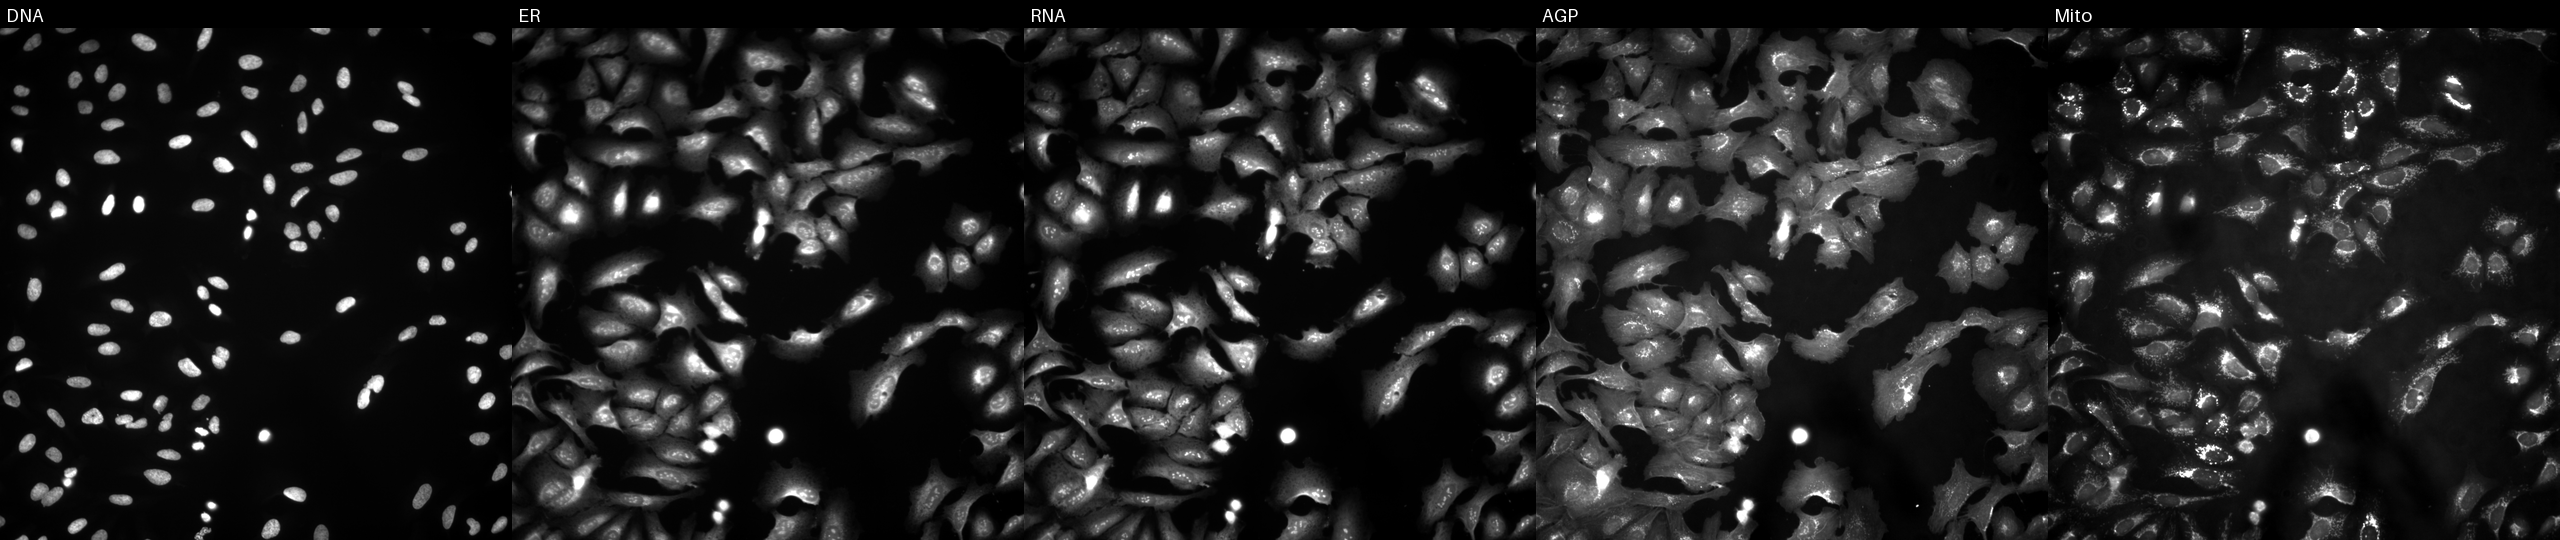
This image strip shows the five Cell Painting channels for a single field of U2OS cells transduced with an ORF construct for OGDHL. Channels (left→right): DNA (nuclei); ER (endoplasmic reticulum); RNA (nucleoli and cytoplasmic RNA); AGP (actin cytoskeleton, Golgi, and plasma membrane); Mito (mitochondria). Source 4, plate BR00121543, well C05.